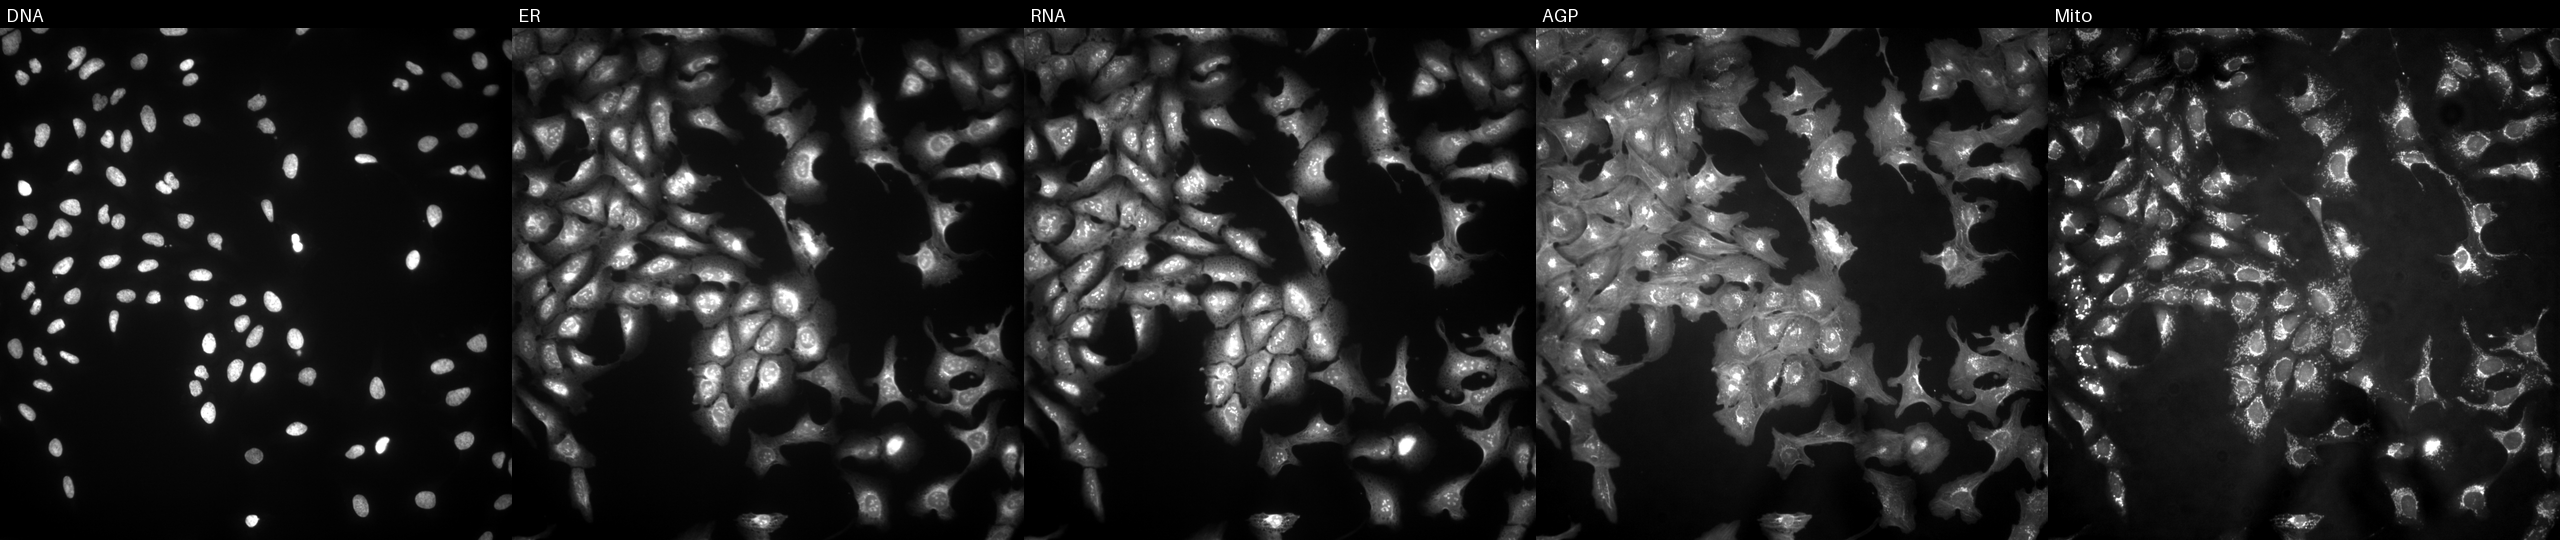
High-content fluorescence microscopy (Cell Painting). Cell line: U2OS. Perturbation: overexpressing CHRM1 via ORF transduction (JUMP id JCP2022_905605). Panels show, left to right, DNA (nuclei); ER (endoplasmic reticulum); RNA (nucleoli and cytoplasmic RNA); AGP (actin cytoskeleton, Golgi, and plasma membrane); Mito (mitochondria).